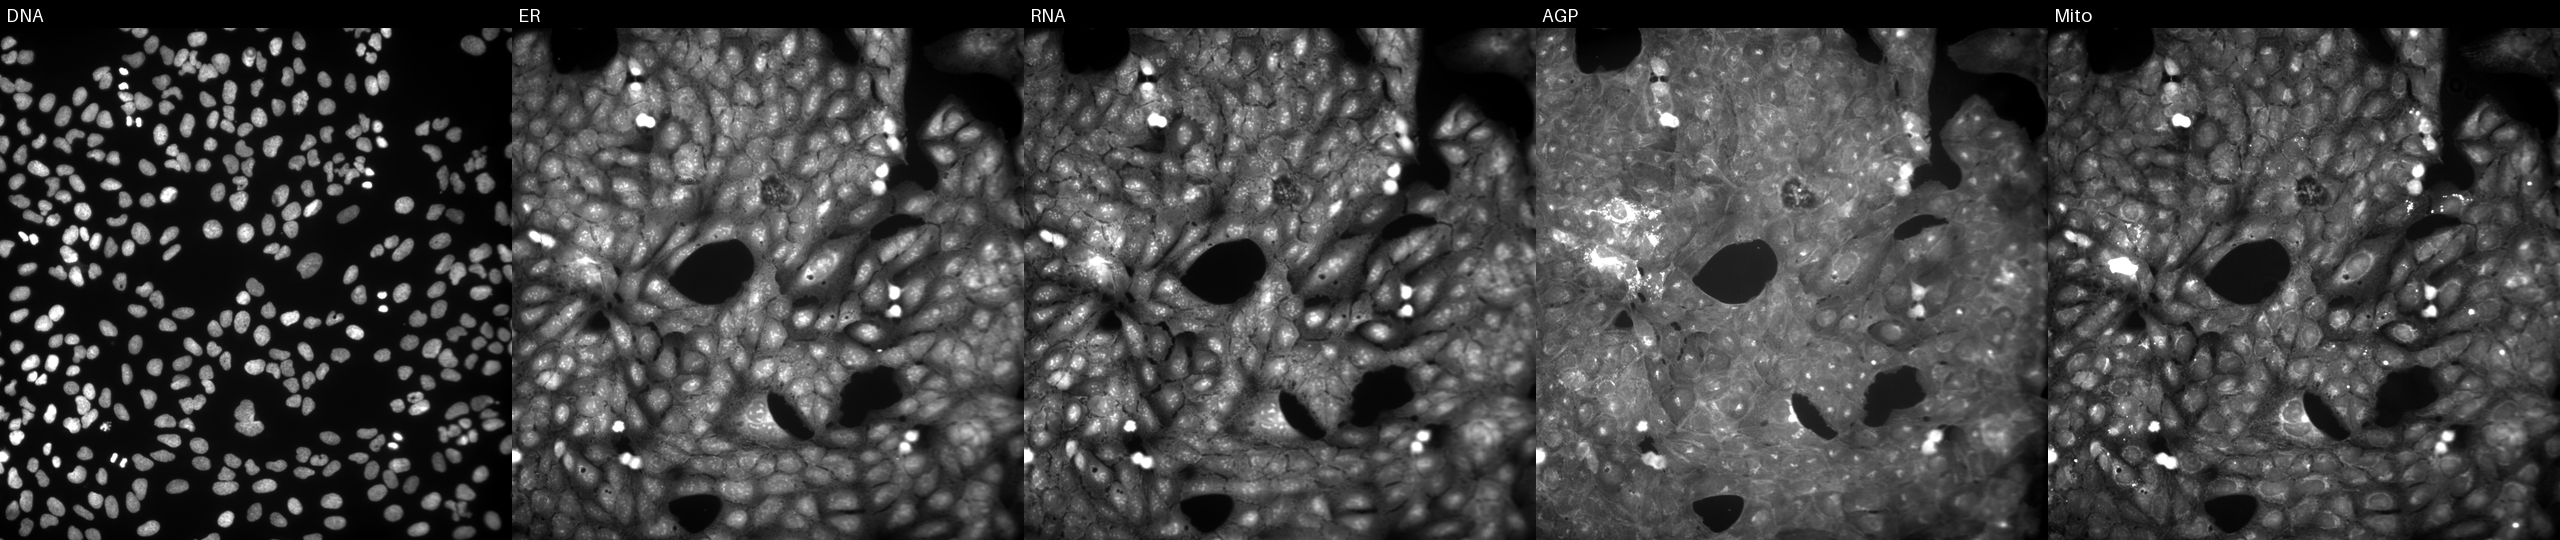
JUMP Cell Painting — COMPOUND plate. U2OS cells exposed to the positive-control compound aloxistatin (JUMP id JCP2022_085227). Channels (left→right): DNA (nuclei); ER (endoplasmic reticulum); RNA (nucleoli and cytoplasmic RNA); AGP (actin cytoskeleton, Golgi, and plasma membrane); Mito (mitochondria).